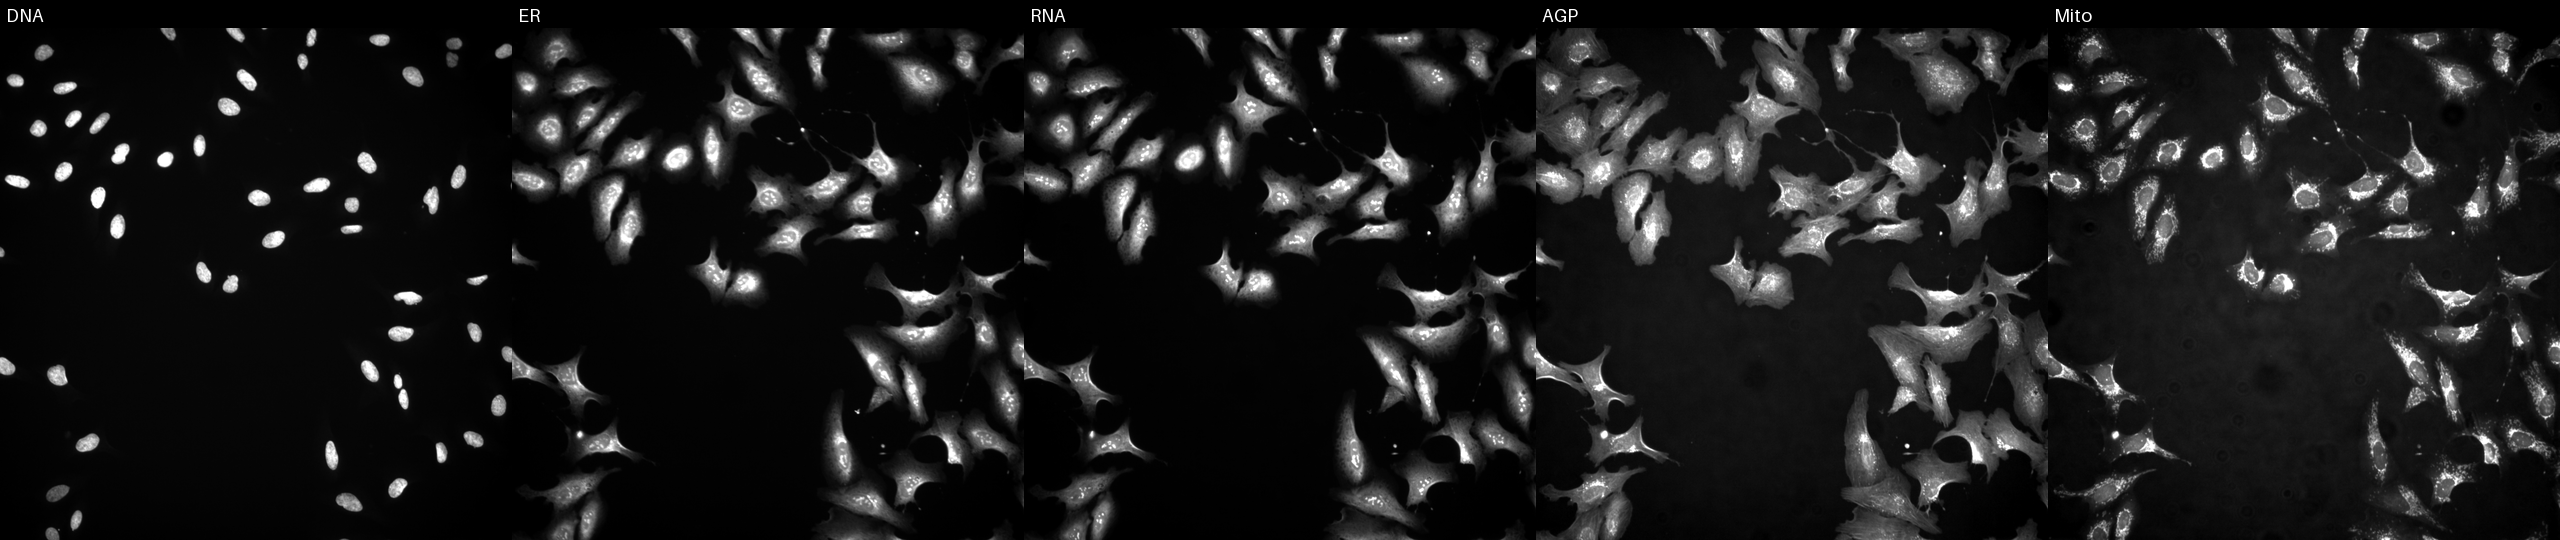
Five-channel Cell Painting image of U2OS cells with PPAT overexpressed (ORF). The five panels, left to right, show DNA, ER, RNA, AGP, and Mito. Source 4, plate BR00124787, well P07.